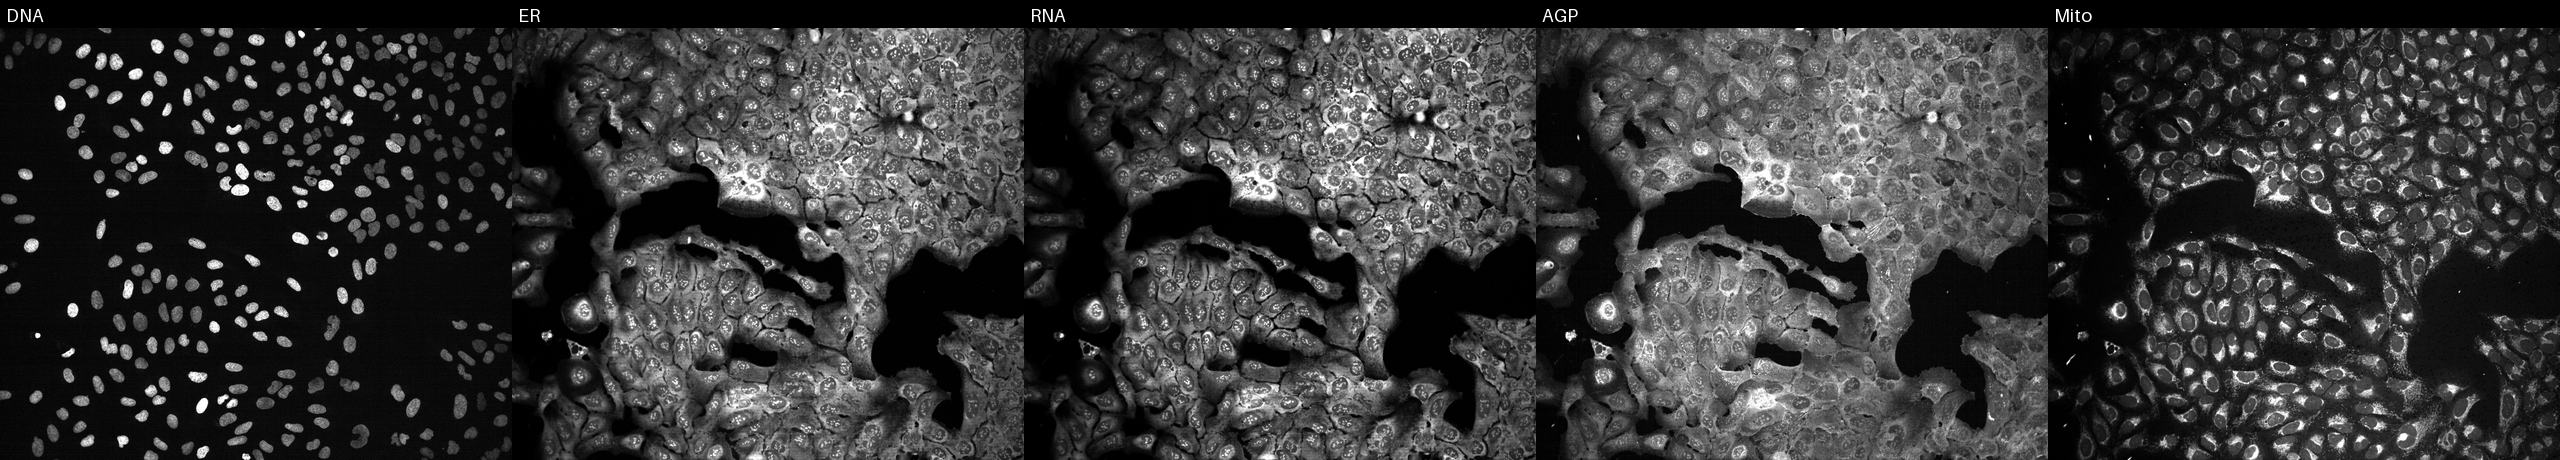
This image strip shows the five Cell Painting channels for a single field of U2OS cells with PEMT knocked out by CRISPR (JUMP id JCP2022_805045). Panels show, left to right, DNA (nuclei); ER (endoplasmic reticulum); RNA (nucleoli and cytoplasmic RNA); AGP (actin cytoskeleton, Golgi, and plasma membrane); Mito (mitochondria).